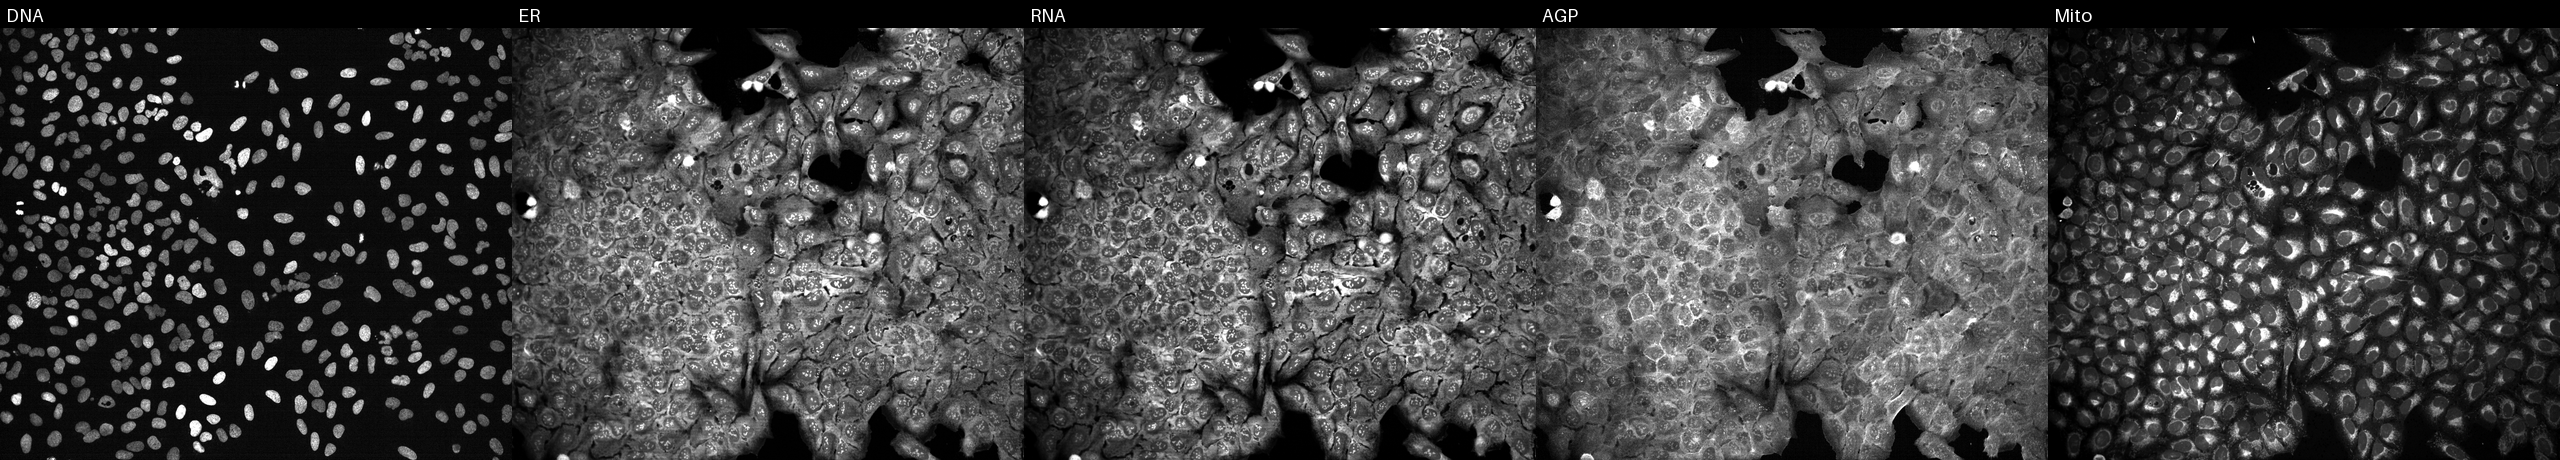
High-content fluorescence microscopy (Cell Painting). Cell line: U2OS. Perturbation: with MYH8 knocked out by CRISPR. Channels (left→right): DNA, ER, RNA, AGP, and Mito. Source 13, plate CP-CC9-R3-02, well E22.